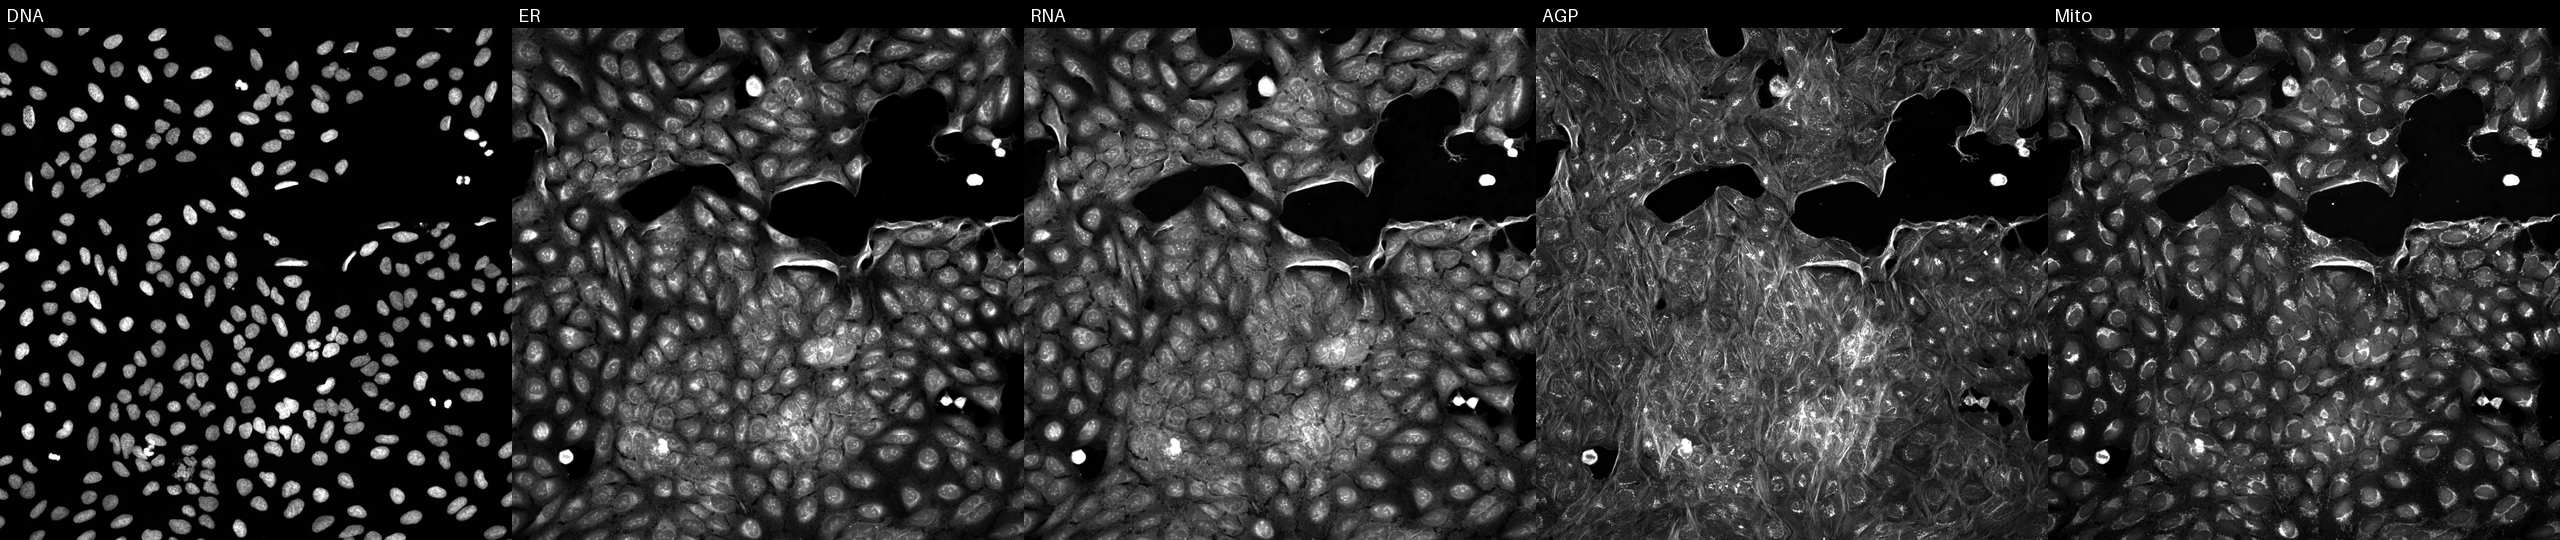
Five-channel Cell Painting image of U2OS cells treated with DMSO vehicle only (negative control) (JUMP id JCP2022_033924). Channels (left→right): DNA, ER, RNA, AGP, and Mito.